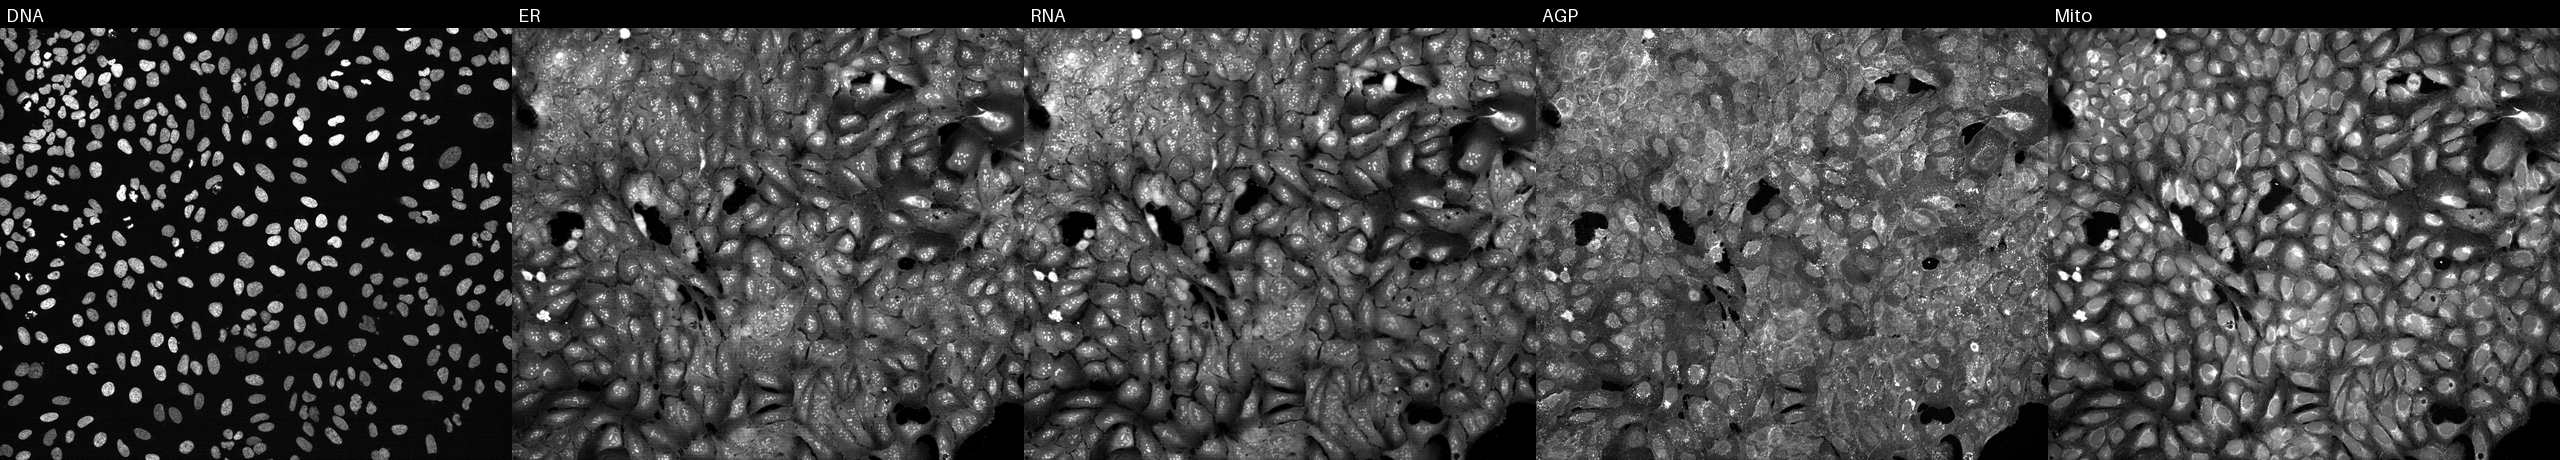
JUMP Cell Painting — CRISPR plate. U2OS cells with MYO15A knocked out by CRISPR (JUMP id JCP2022_804381). Channels (left→right): DNA (nuclei); ER (endoplasmic reticulum); RNA (nucleoli and cytoplasmic RNA); AGP (actin cytoskeleton, Golgi, and plasma membrane); Mito (mitochondria).